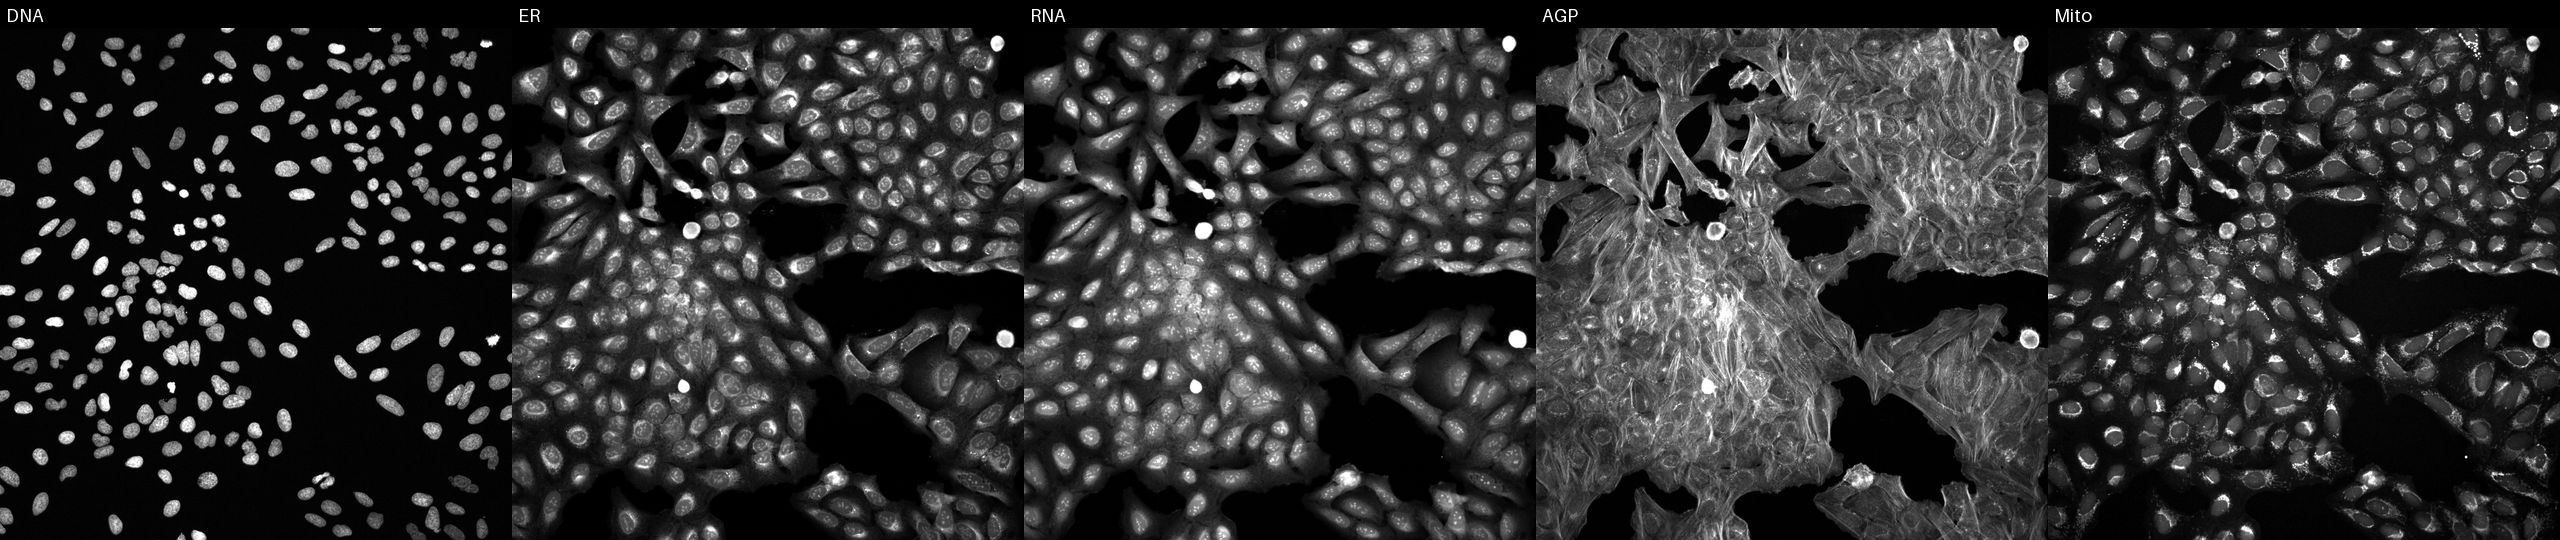
The five panels, left to right, show DNA, ER, RNA, AGP, and Mito. U2OS osteosarcoma cells perturbed with a small-molecule compound. Cell Painting assay, JUMP-CP dataset. Source 6, plate 110000293081, well F12.